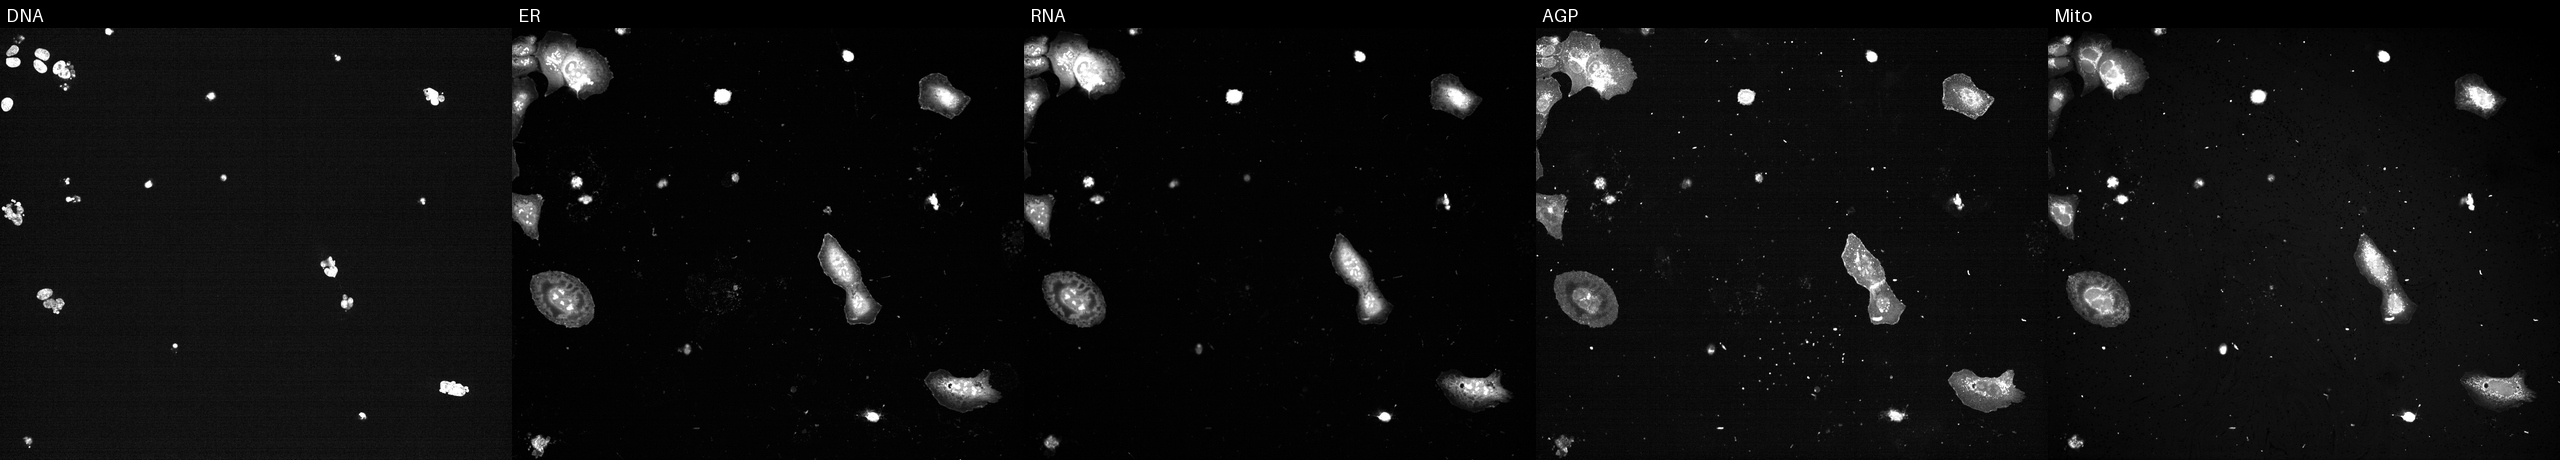
JUMP Cell Painting — CRISPR plate. U2OS cells with PLK1 knocked out by CRISPR (positive control) (JUMP id JCP2022_805264). Channels (left→right): DNA, ER, RNA, AGP, and Mito.